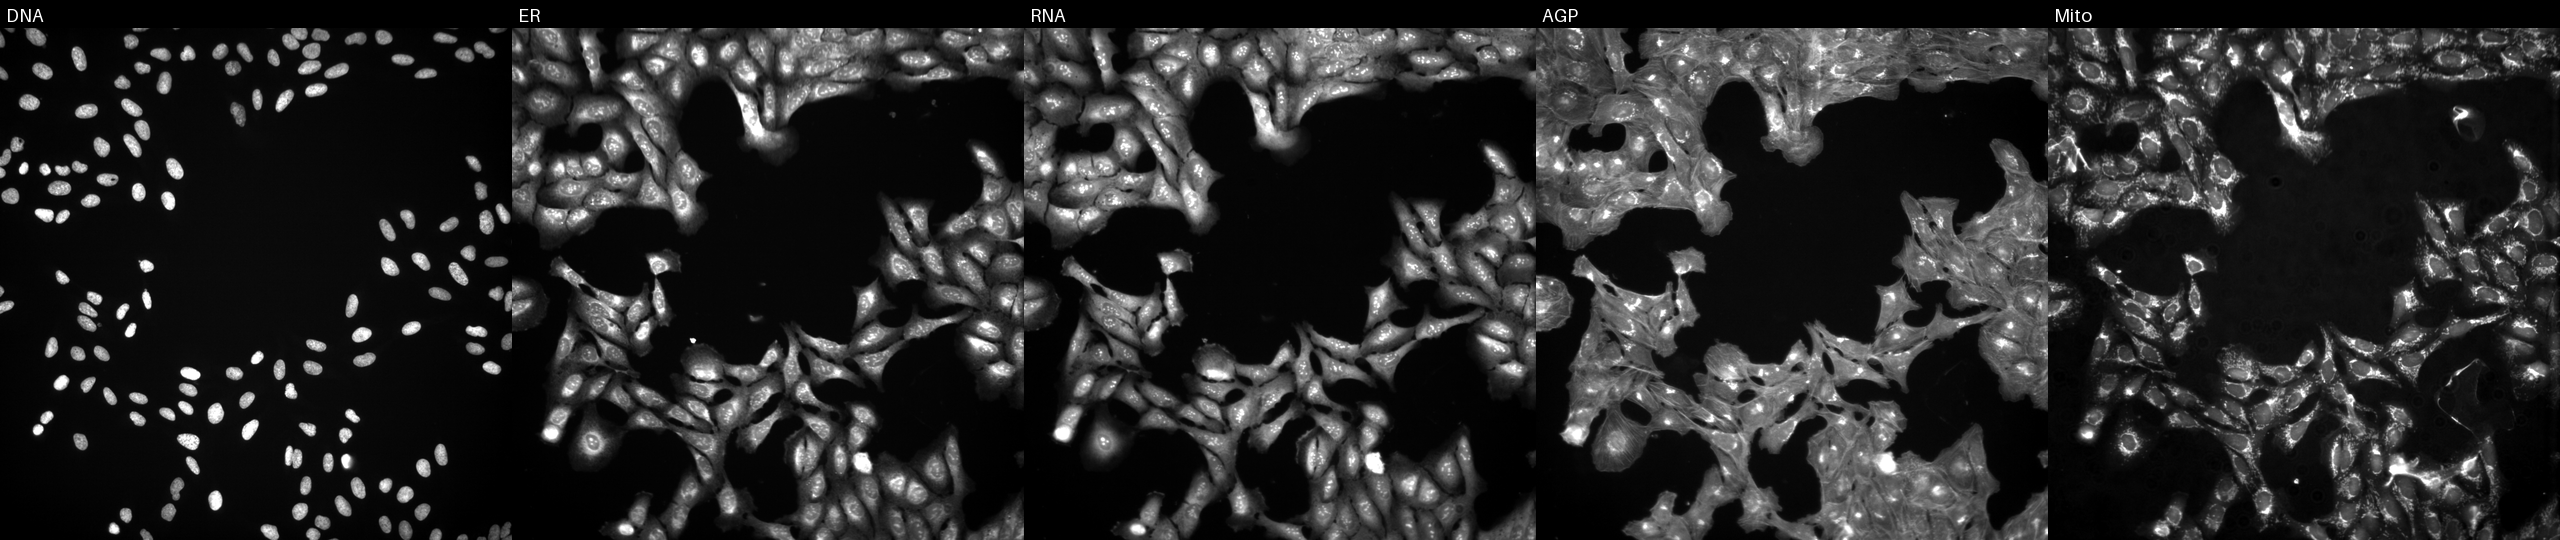
U2OS cells, Cell Painting assay, perturbed with a small-molecule compound (InChIKey QEJWQVQARJWZHA-UHFFFAOYSA-N). The five panels, left to right, show DNA, ER, RNA, AGP, and Mito. Each panel is percentile-stretched 16-bit fluorescence.